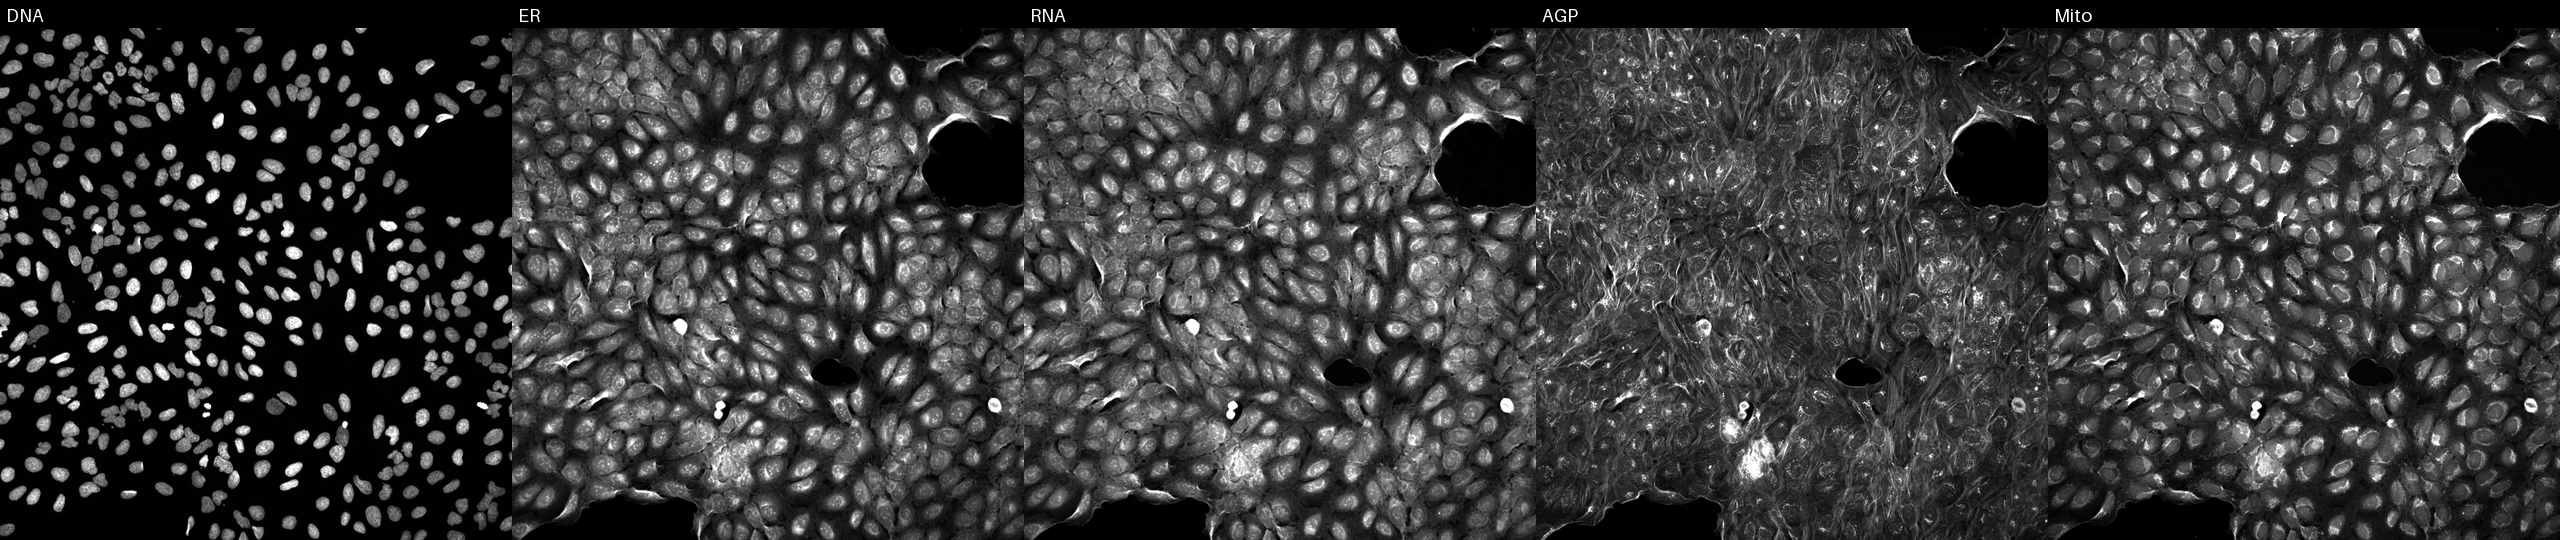
High-content fluorescence microscopy (Cell Painting). Cell line: U2OS. Perturbation: treated with a small-molecule compound (JUMP id JCP2022_097756). Channels (left→right): DNA, ER, RNA, AGP, and Mito. Source 5, plate APTJUM105, well M13.